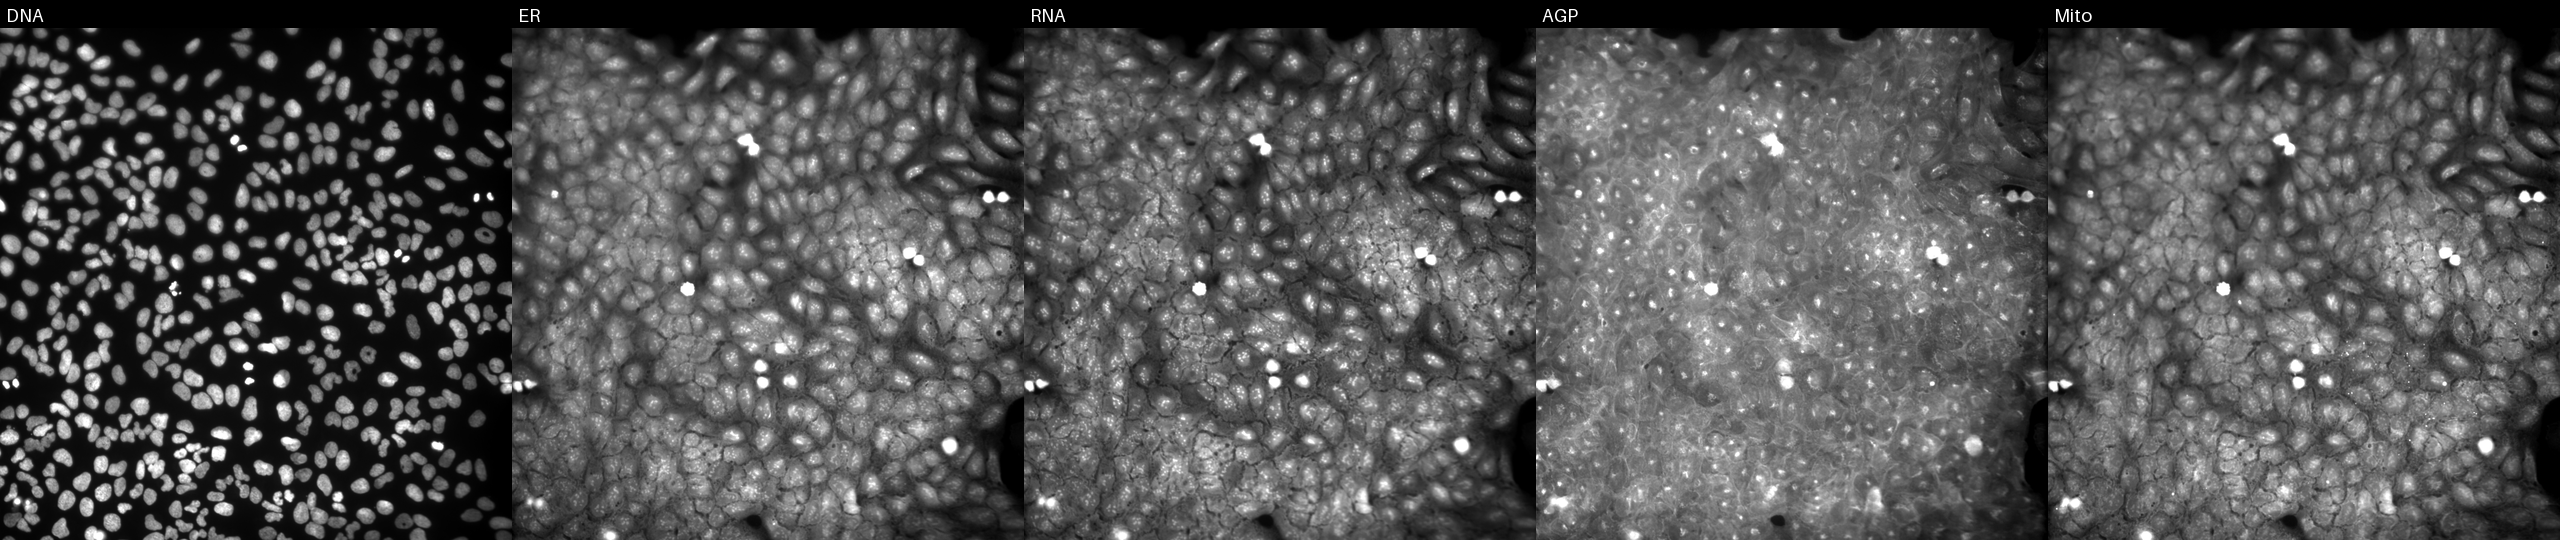
Five-channel Cell Painting image of U2OS cells perturbed with a small-molecule compound (InChIKey UKJHYMDKFLEBCX-UHFFFAOYSA-N) (JUMP id JCP2022_089810). Channels (left→right): Hoechst 33342, concanavalin A, SYTO 14, phalloidin and WGA, MitoTracker.